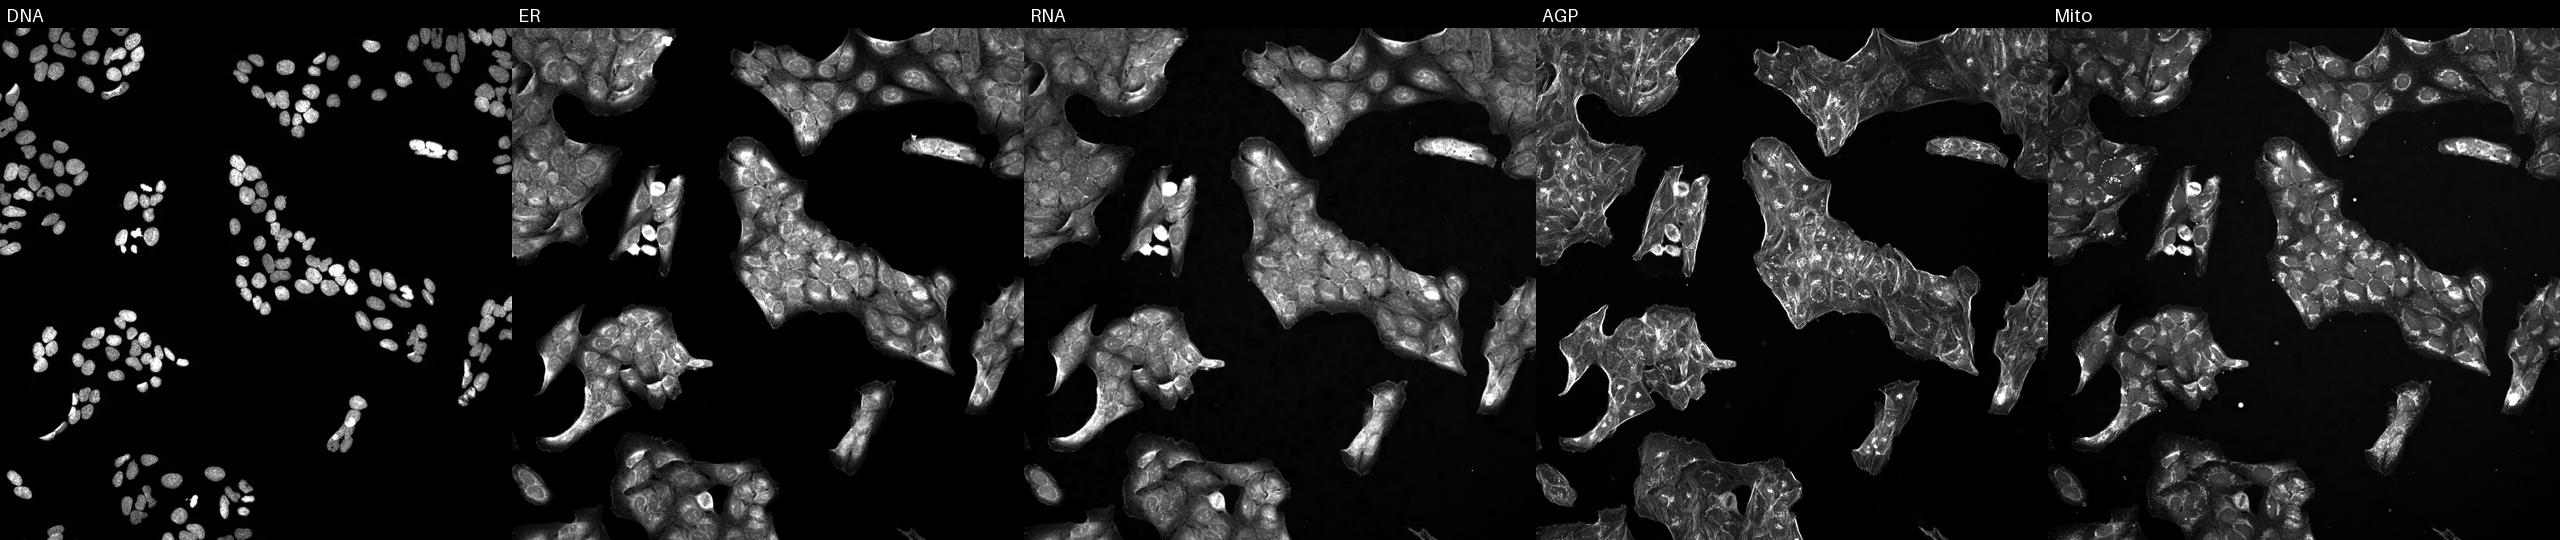
High-content fluorescence microscopy (Cell Painting). Cell line: U2OS. Perturbation: perturbed with a small-molecule compound (JUMP id JCP2022_067432). Panels show, left to right, DNA (nuclei); ER (endoplasmic reticulum); RNA (nucleoli and cytoplasmic RNA); AGP (actin cytoskeleton, Golgi, and plasma membrane); Mito (mitochondria).